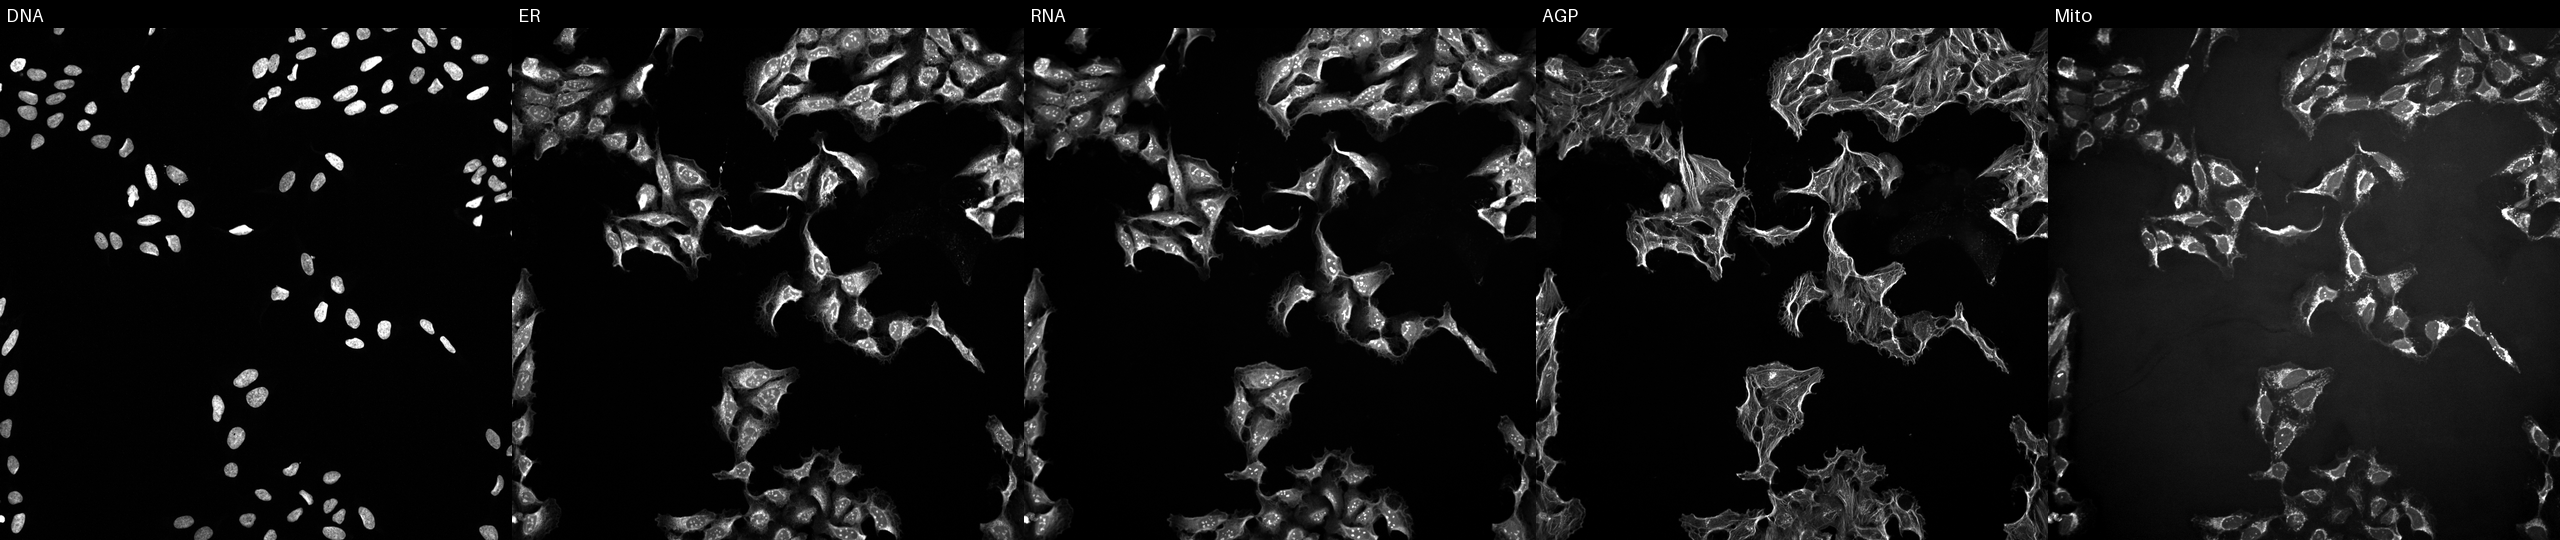
JUMP Cell Painting — TARGET2 plate. U2OS cells exposed to a small-molecule compound [SMILES: COc1ccc(-c2coc3cc(O)ccc3c2=O)cc1] (JUMP id JCP2022_030831). The five panels, left to right, show Hoechst 33342, concanavalin A, SYTO 14, phalloidin and WGA, MitoTracker. Source 10, plate Dest210726-160150, well P16.